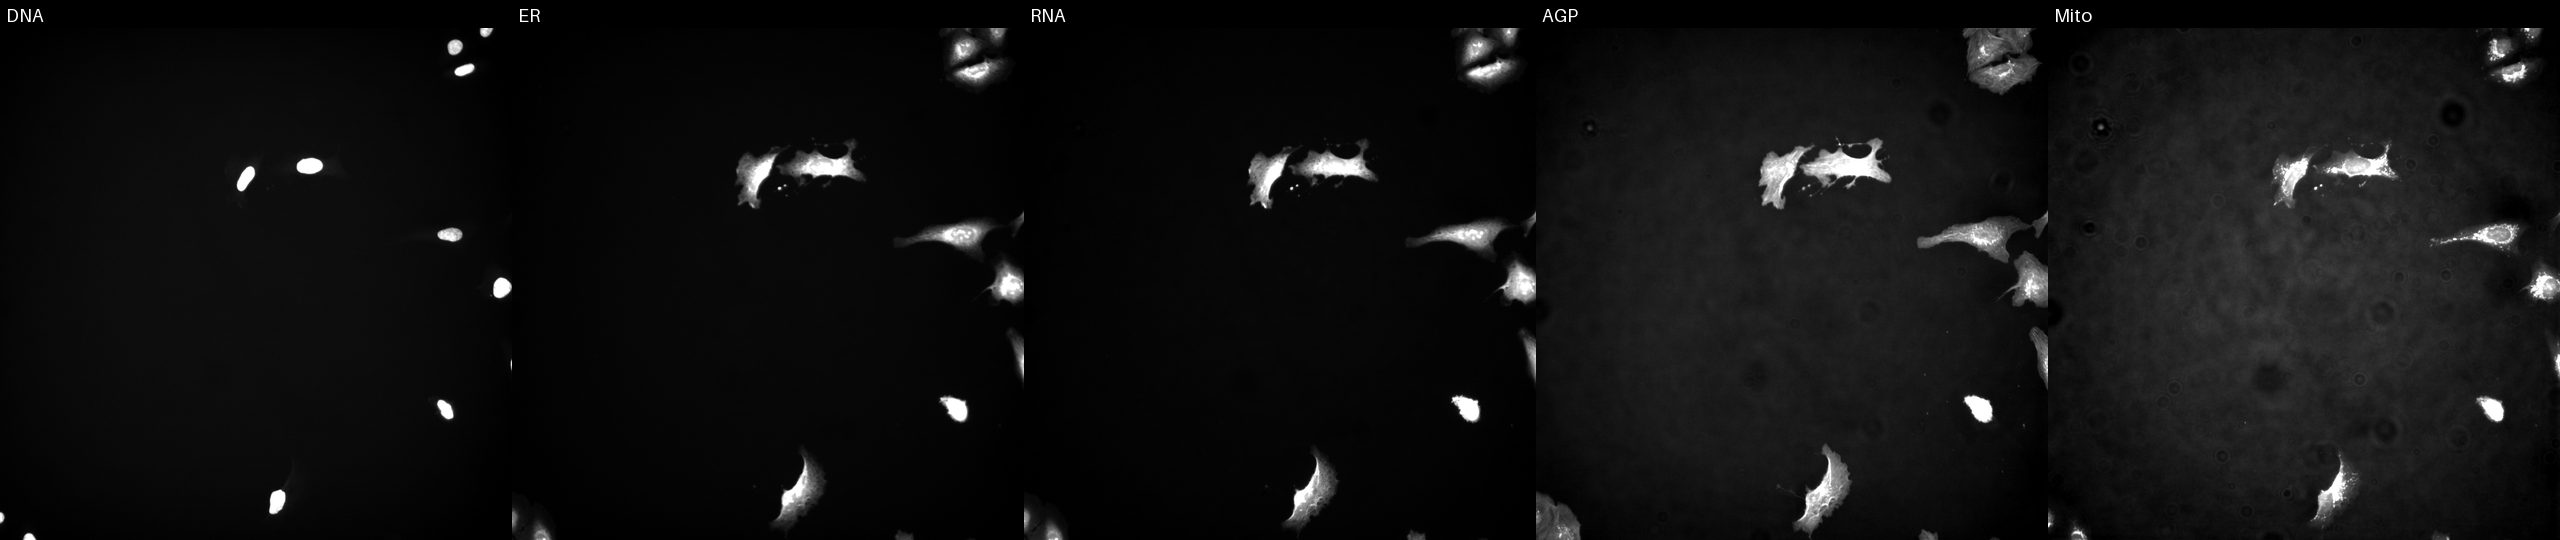
High-content fluorescence microscopy (Cell Painting). Cell line: U2OS. Perturbation: overexpressing ACVR1 via ORF transduction (JUMP id JCP2022_913560). From left to right: DNA, ER, RNA, AGP, and Mito. Source 4, plate BR00123945, well J13.